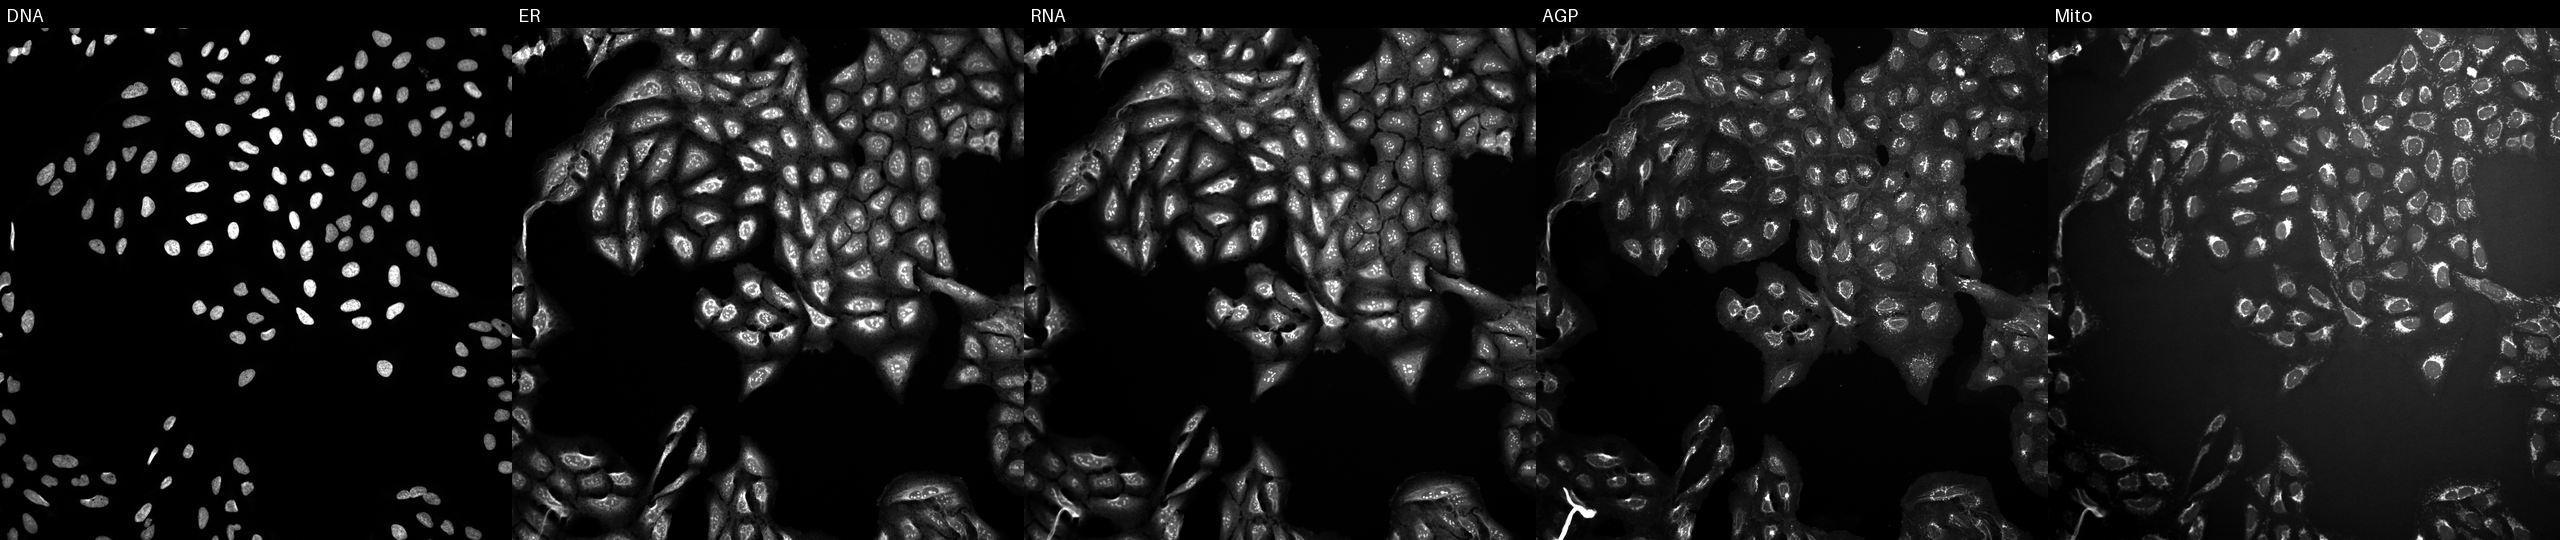
This image strip shows the five Cell Painting channels for a single field of U2OS cells treated with DMSO vehicle only (negative control) (JUMP id JCP2022_033924). The five panels, left to right, show DNA, ER, RNA, AGP, and Mito.